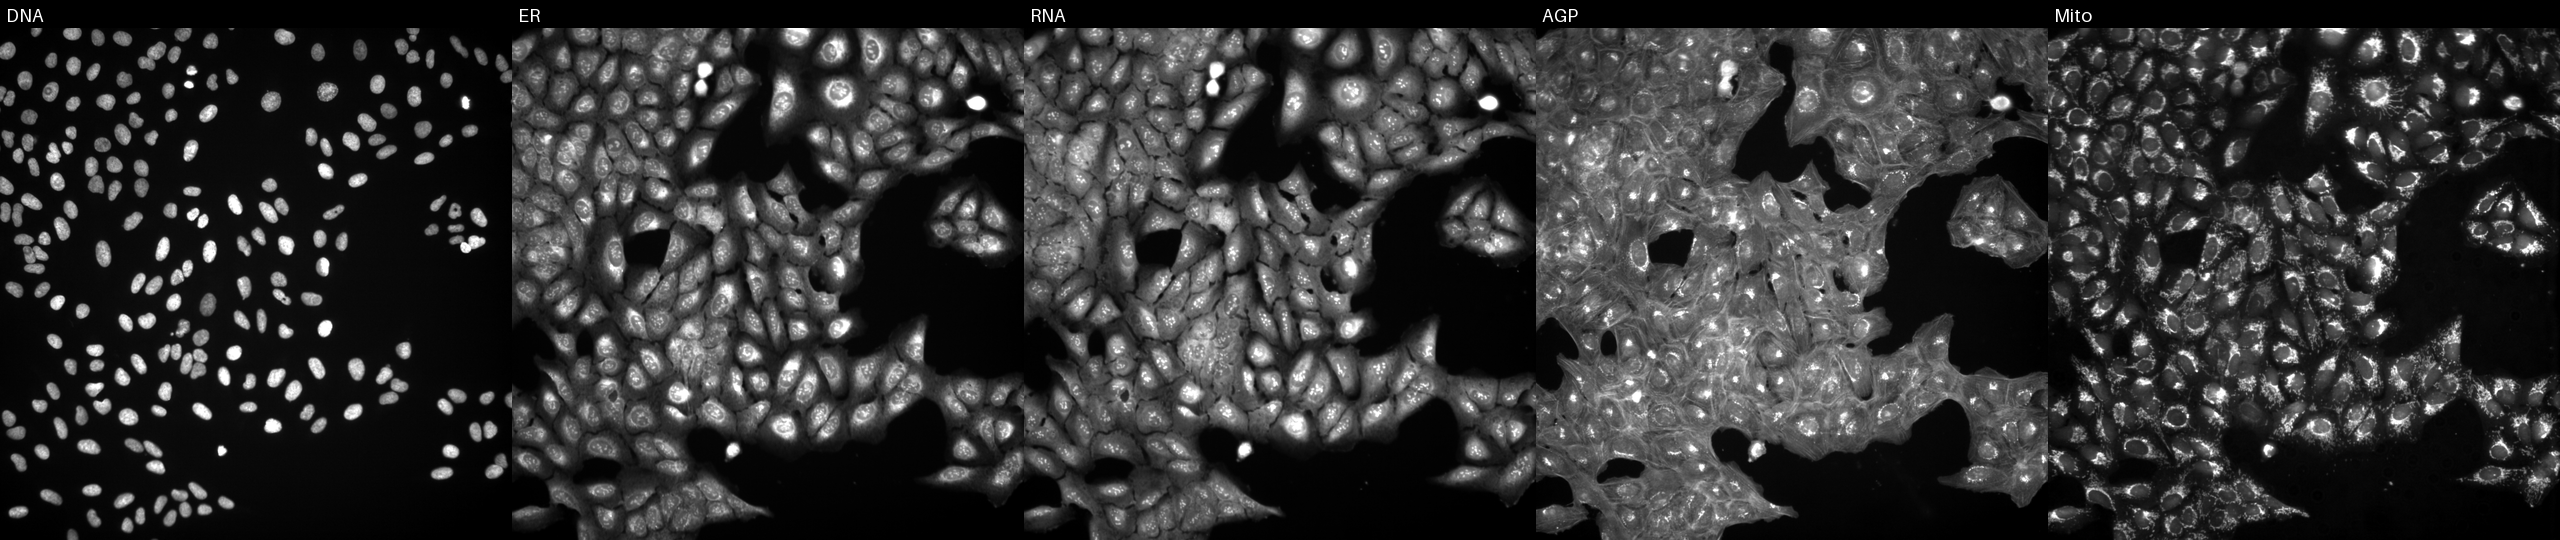
This image strip shows the five Cell Painting channels for a single field of U2OS cells treated with a small-molecule compound (InChIKey UYPMSMVWOBMXDX-UHFFFAOYSA-N) [SMILES: Cc1csc(-c2c[nH]n(-c3ccccc3)c2=NC(=O)c2cccc(F)c2)n1] (JUMP id JCP2022_092371). Panels show, left to right, DNA (nuclei); ER (endoplasmic reticulum); RNA (nucleoli and cytoplasmic RNA); AGP (actin cytoskeleton, Golgi, and plasma membrane); Mito (mitochondria).